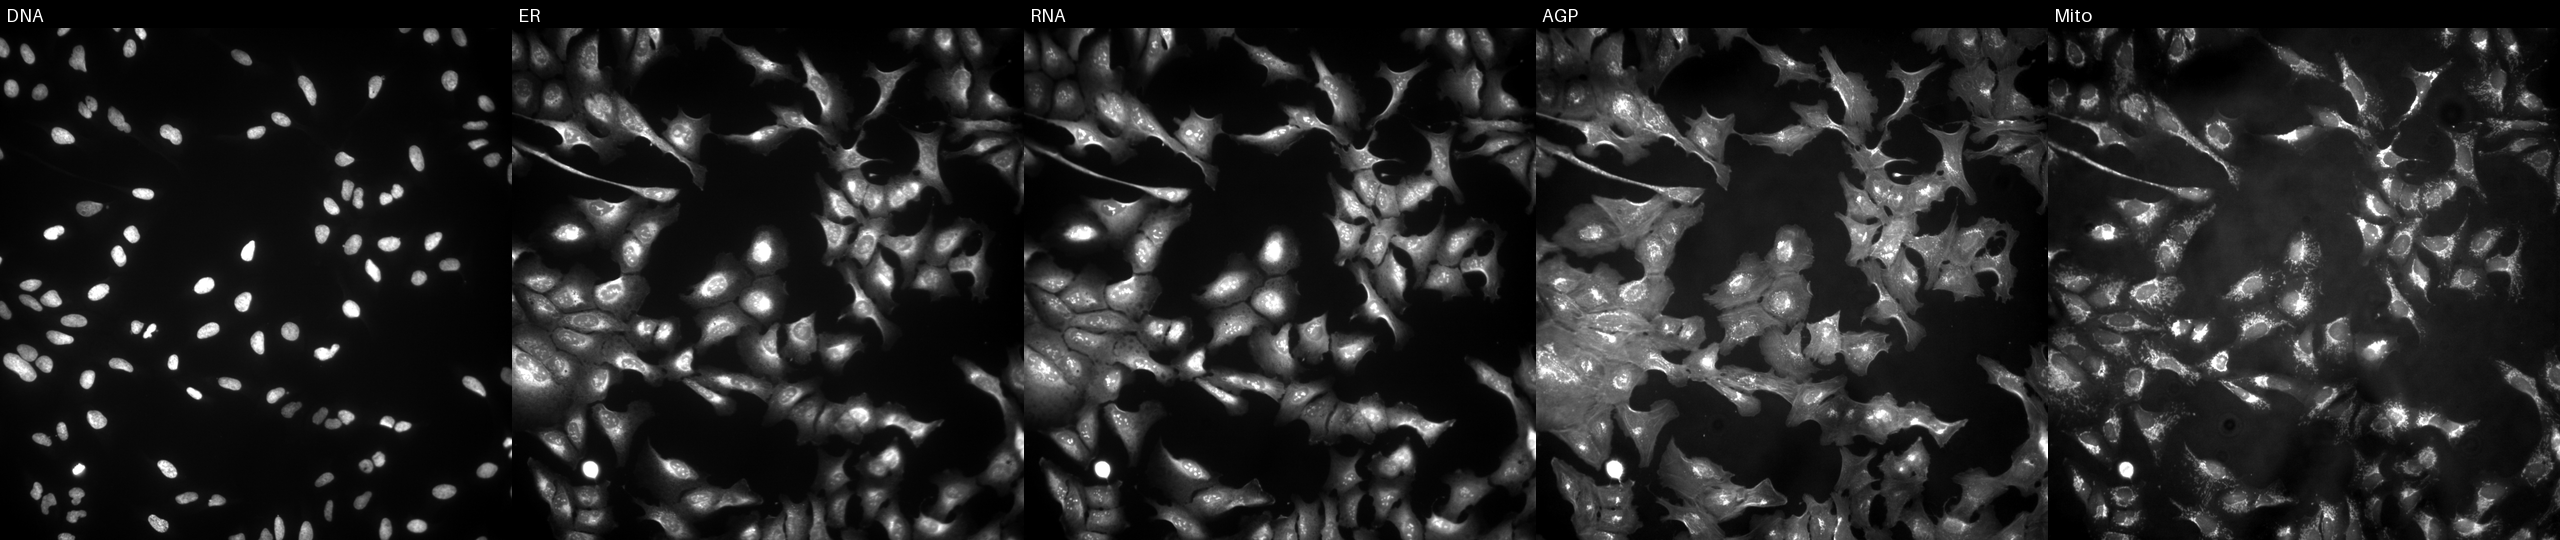
Five-channel Cell Painting image of U2OS cells untreated (empty-well control). Panels show, left to right, DNA (nuclei); ER (endoplasmic reticulum); RNA (nucleoli and cytoplasmic RNA); AGP (actin cytoskeleton, Golgi, and plasma membrane); Mito (mitochondria). Source 4, plate BR00123506, well O22.